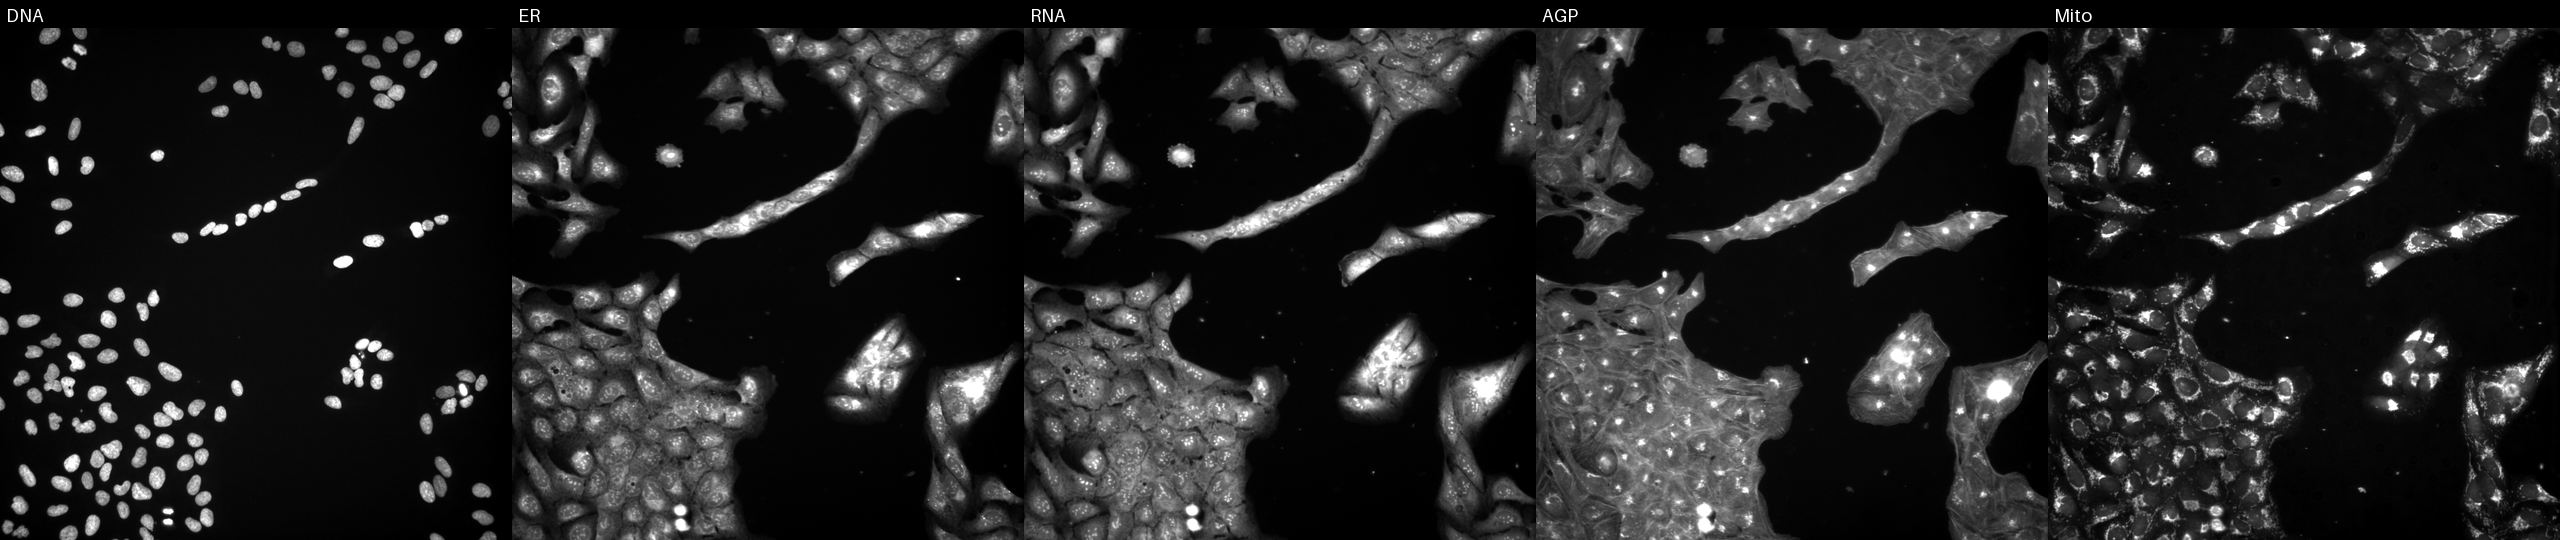
U2OS cells, Cell Painting assay, perturbed with a small-molecule compound (InChIKey CMYHZFCJPORPHY-UHFFFAOYSA-N) [SMILES: CSc1nc(=N)cc(Oc2ccc(-c3nc(=Nc4cccc(C(F)(F)F)c4)[nH][nH]3)cc2)[nH]1]. From left to right: DNA, ER, RNA, AGP, and Mito. Each panel is percentile-stretched 16-bit fluorescence. Source 3, plate JCPQC052, well I16.